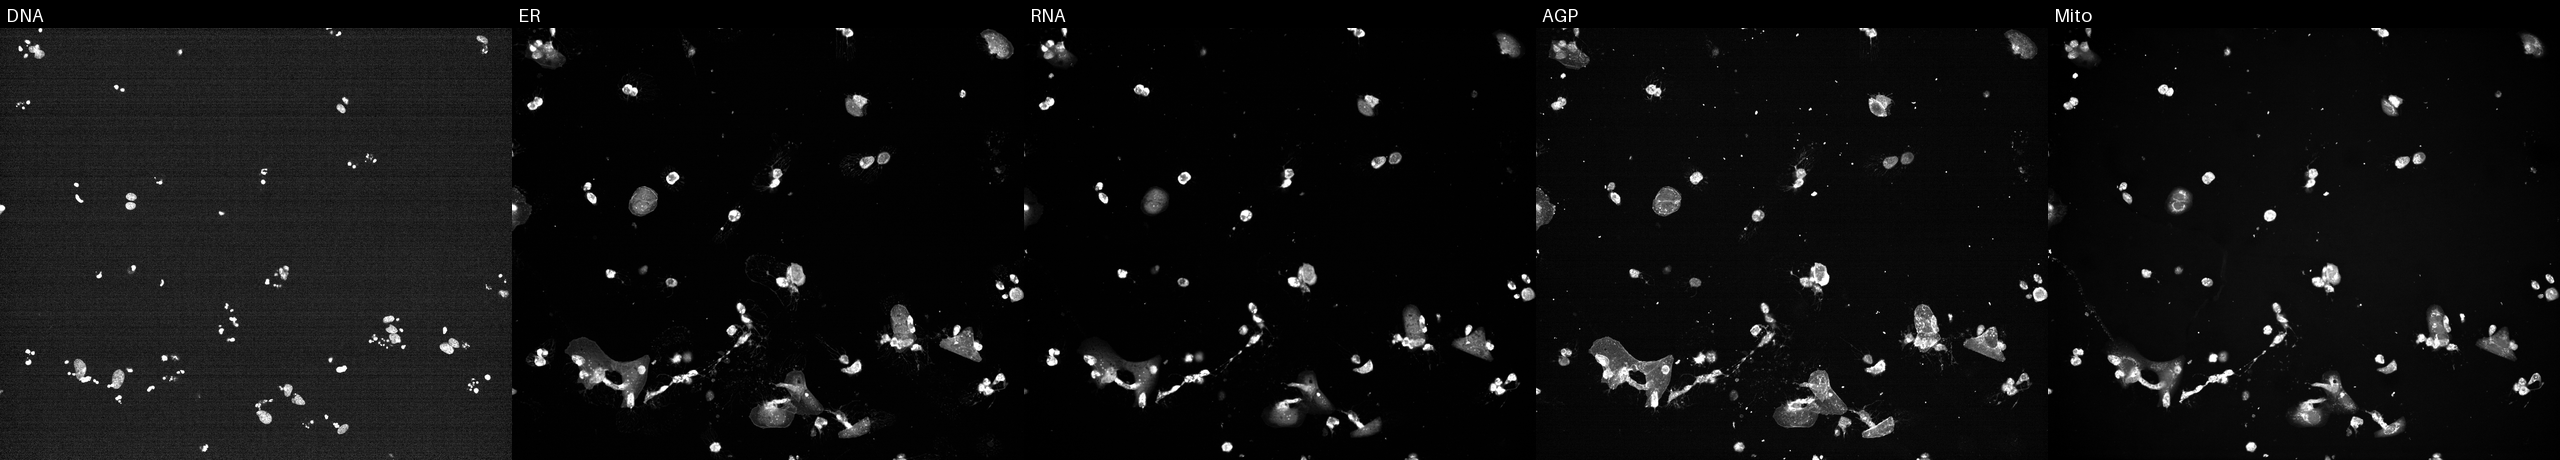
Five-channel Cell Painting image of U2OS cells treated with a small-molecule compound (InChIKey RVAQIUULWULRNW-UHFFFAOYSA-N). Channels (left→right): Hoechst 33342, concanavalin A, SYTO 14, phalloidin and WGA, MitoTracker.